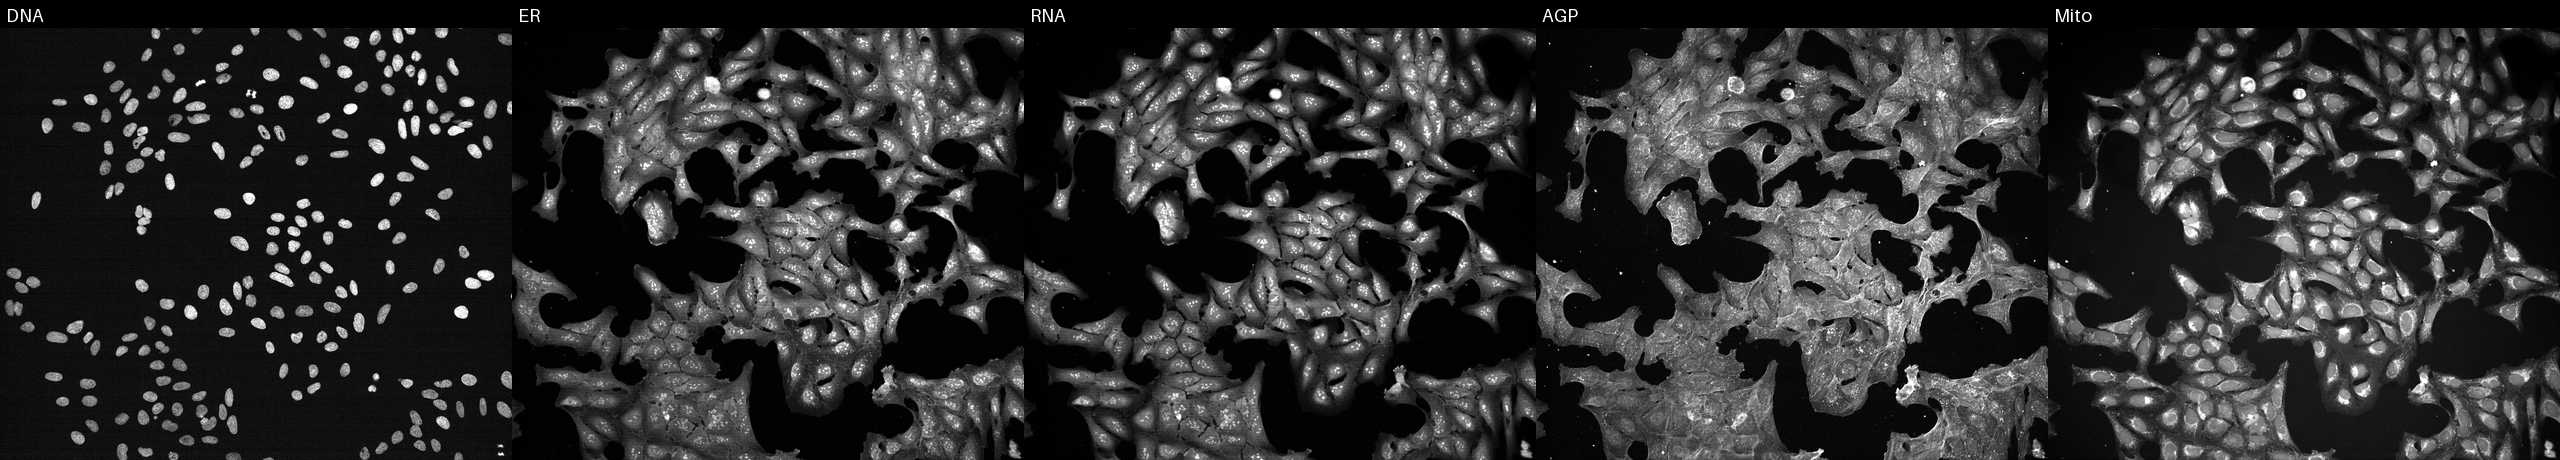
Panels show, left to right, DNA, ER, RNA, AGP, and Mito. U2OS osteosarcoma cells perturbed with a small-molecule compound (InChIKey NXNKJLOEGWSJGI-UHFFFAOYSA-N). Cell Painting assay, JUMP-CP dataset. Source 7, plate CP2-SC1-25, well P08.